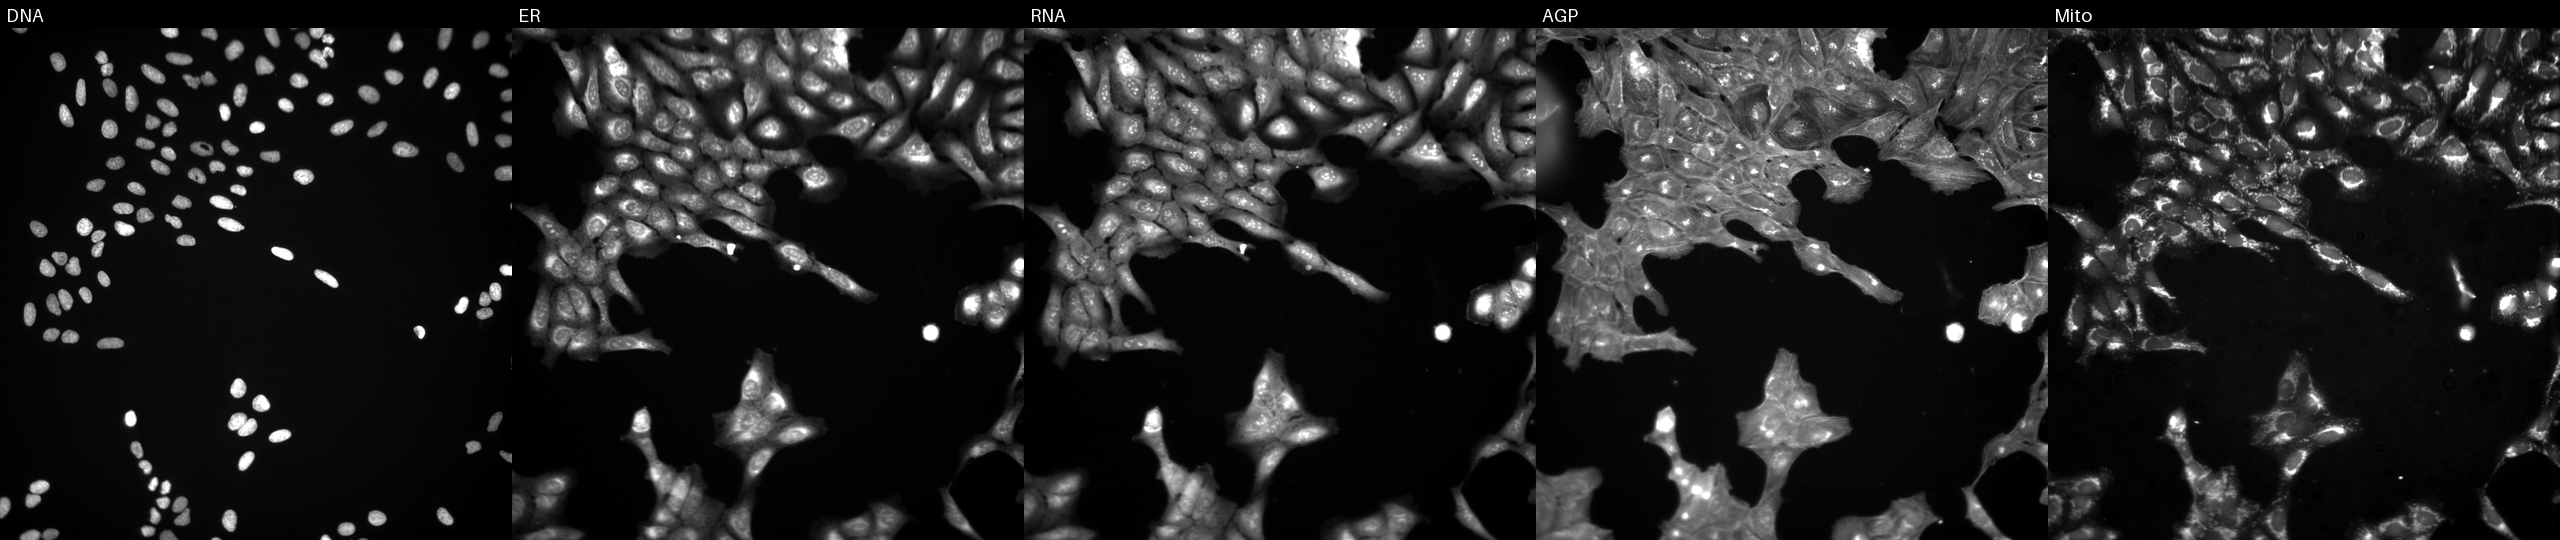
This image strip shows the five Cell Painting channels for a single field of U2OS cells exposed to a small-molecule compound (InChIKey PXAHVMIHFRKQAV-UHFFFAOYSA-N). Panels show, left to right, DNA (nuclei); ER (endoplasmic reticulum); RNA (nucleoli and cytoplasmic RNA); AGP (actin cytoskeleton, Golgi, and plasma membrane); Mito (mitochondria).